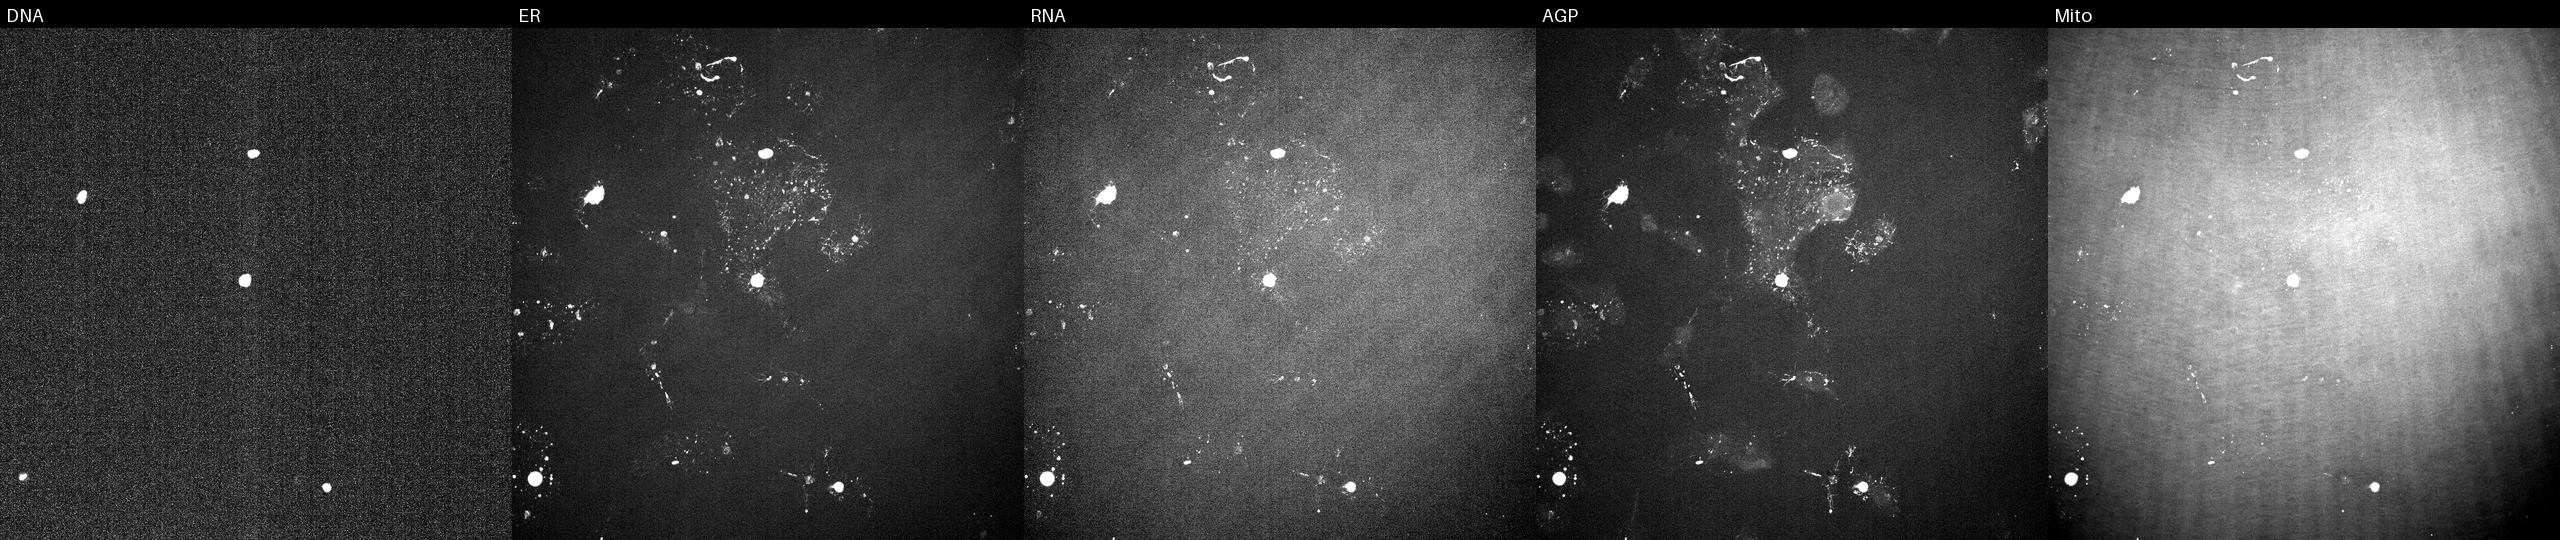
High-content fluorescence microscopy (Cell Painting). Cell line: U2OS. Perturbation: exposed to a small-molecule compound (InChIKey IAYGCINLNONXHY-UHFFFAOYSA-N) (JUMP id JCP2022_033914). From left to right: Hoechst 33342, concanavalin A, SYTO 14, phalloidin and WGA, MitoTracker.